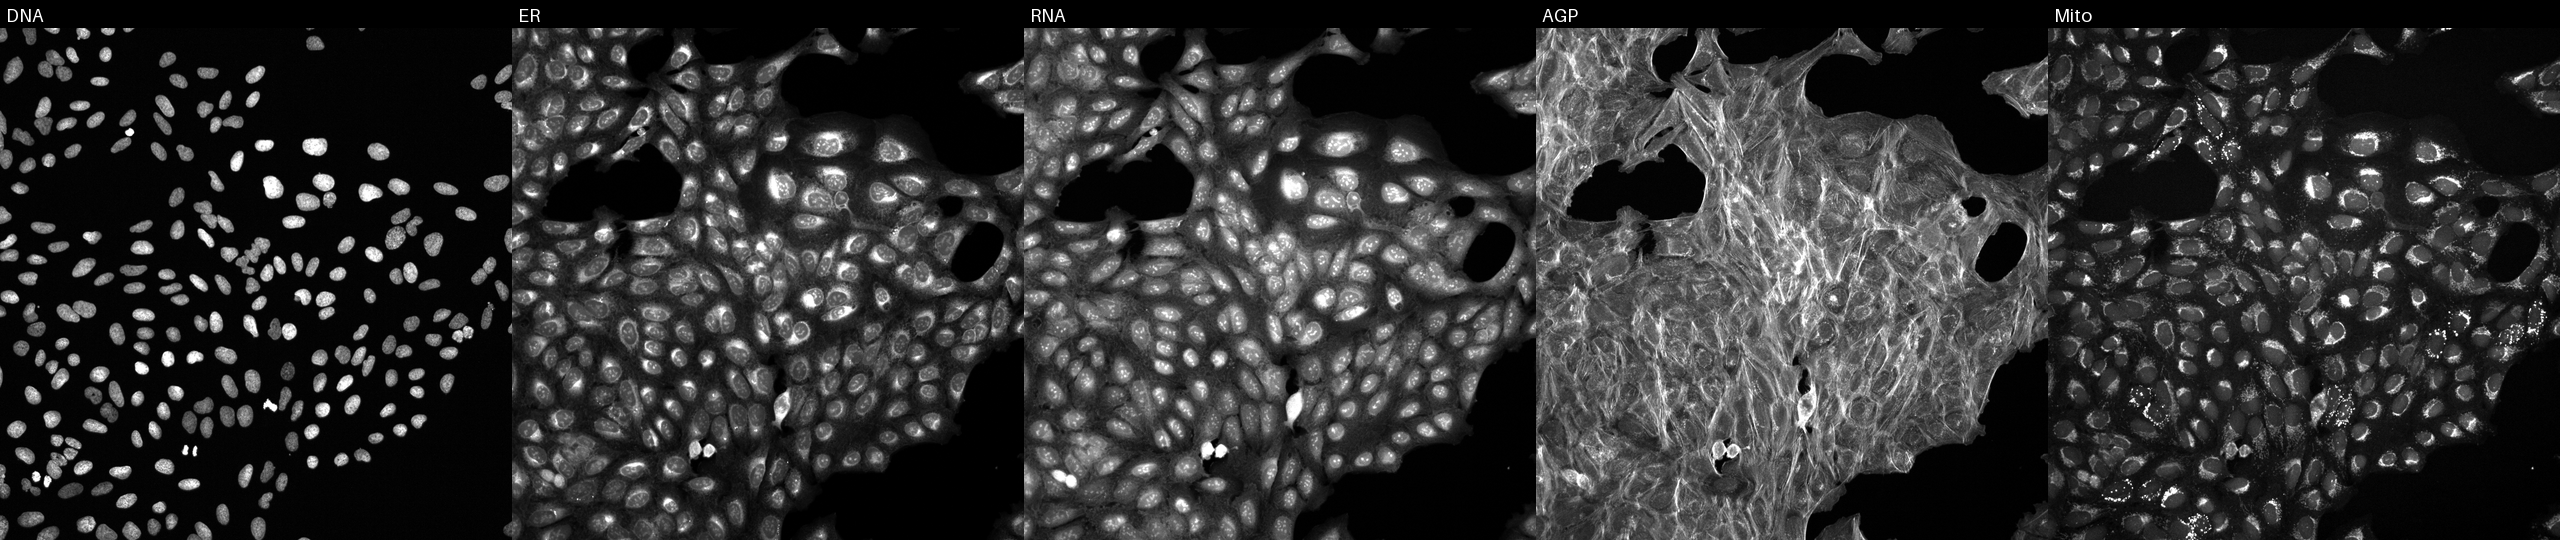
U2OS cells, Cell Painting assay, treated with a small-molecule compound (InChIKey UMUPQWIGCOZEOY-UHFFFAOYSA-N) (JUMP id JCP2022_090205). The five panels, left to right, show DNA, ER, RNA, AGP, and Mito. Each panel is percentile-stretched 16-bit fluorescence. Source 6, plate 110000293081, well D24.